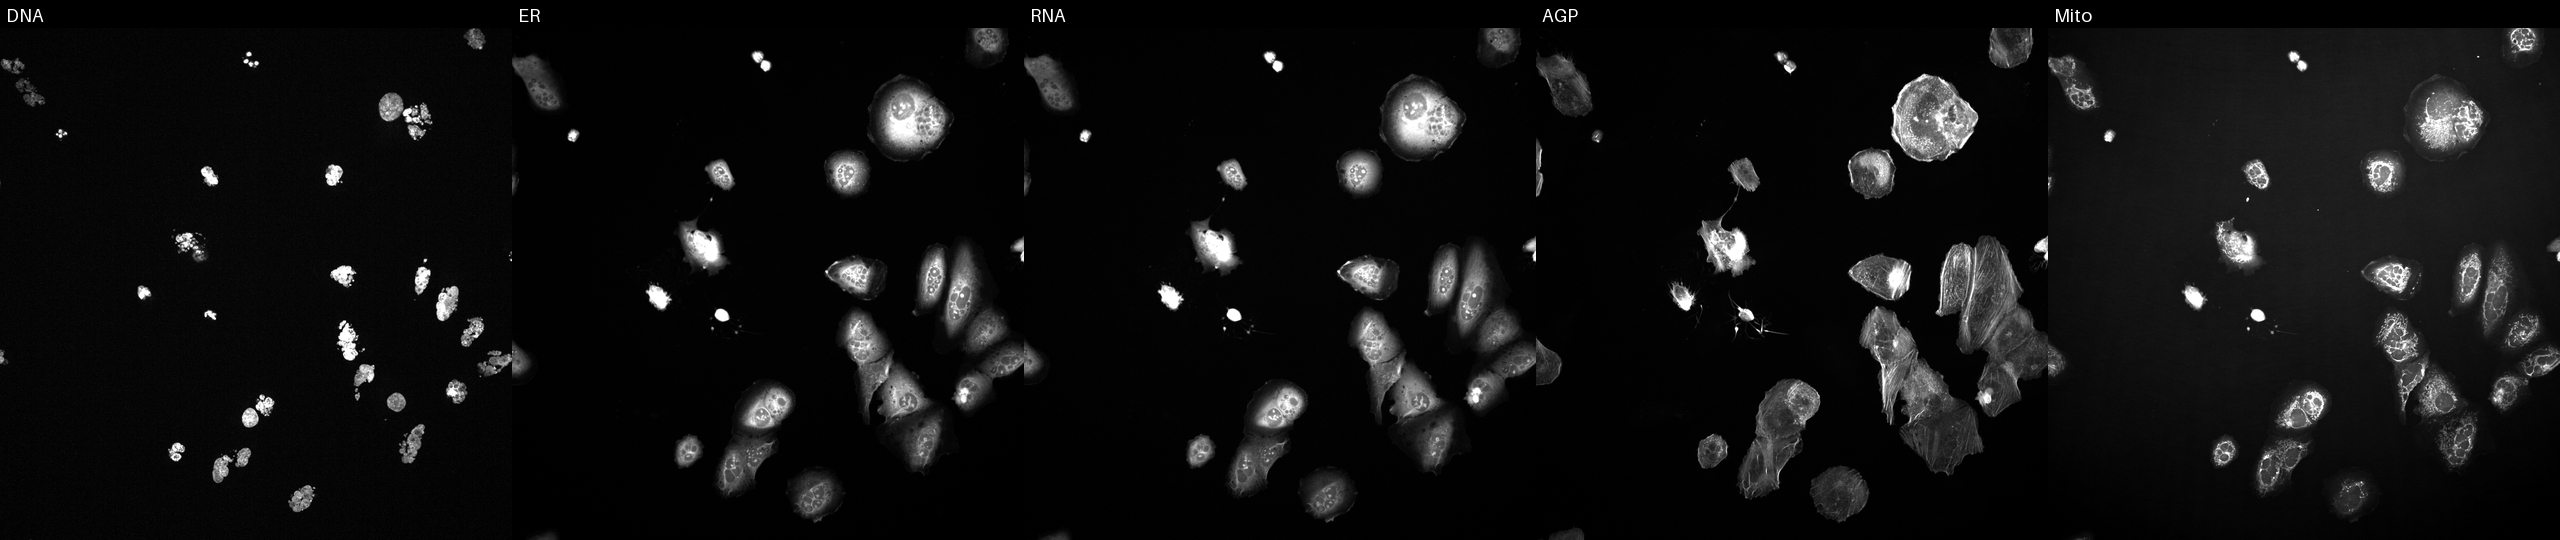
This image strip shows the five Cell Painting channels for a single field of U2OS cells treated with a small-molecule compound (JUMP id JCP2022_106722). Panels show, left to right, DNA, ER, RNA, AGP, and Mito.